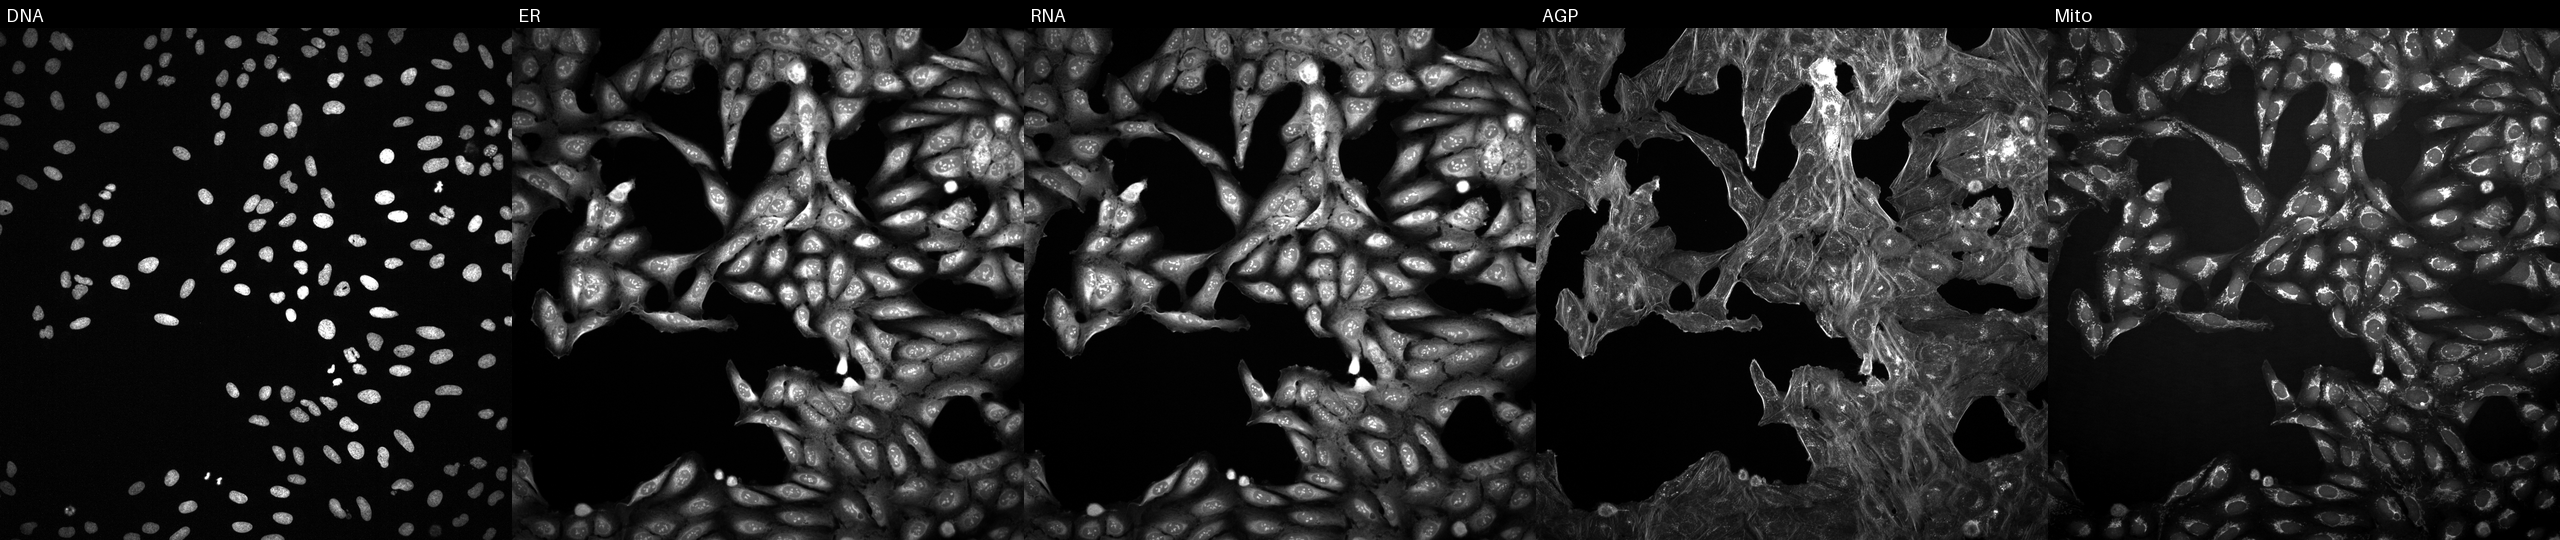
High-content fluorescence microscopy (Cell Painting). Cell line: U2OS. Perturbation: perturbed with a small-molecule compound [SMILES: FCc1ccc(OCCOc2ccc(Cl)cc2Cl)c(Cl)n1]. Channels (left→right): DNA (nuclei); ER (endoplasmic reticulum); RNA (nucleoli and cytoplasmic RNA); AGP (actin cytoskeleton, Golgi, and plasma membrane); Mito (mitochondria). Source 2, plate 1053597936, well E14.